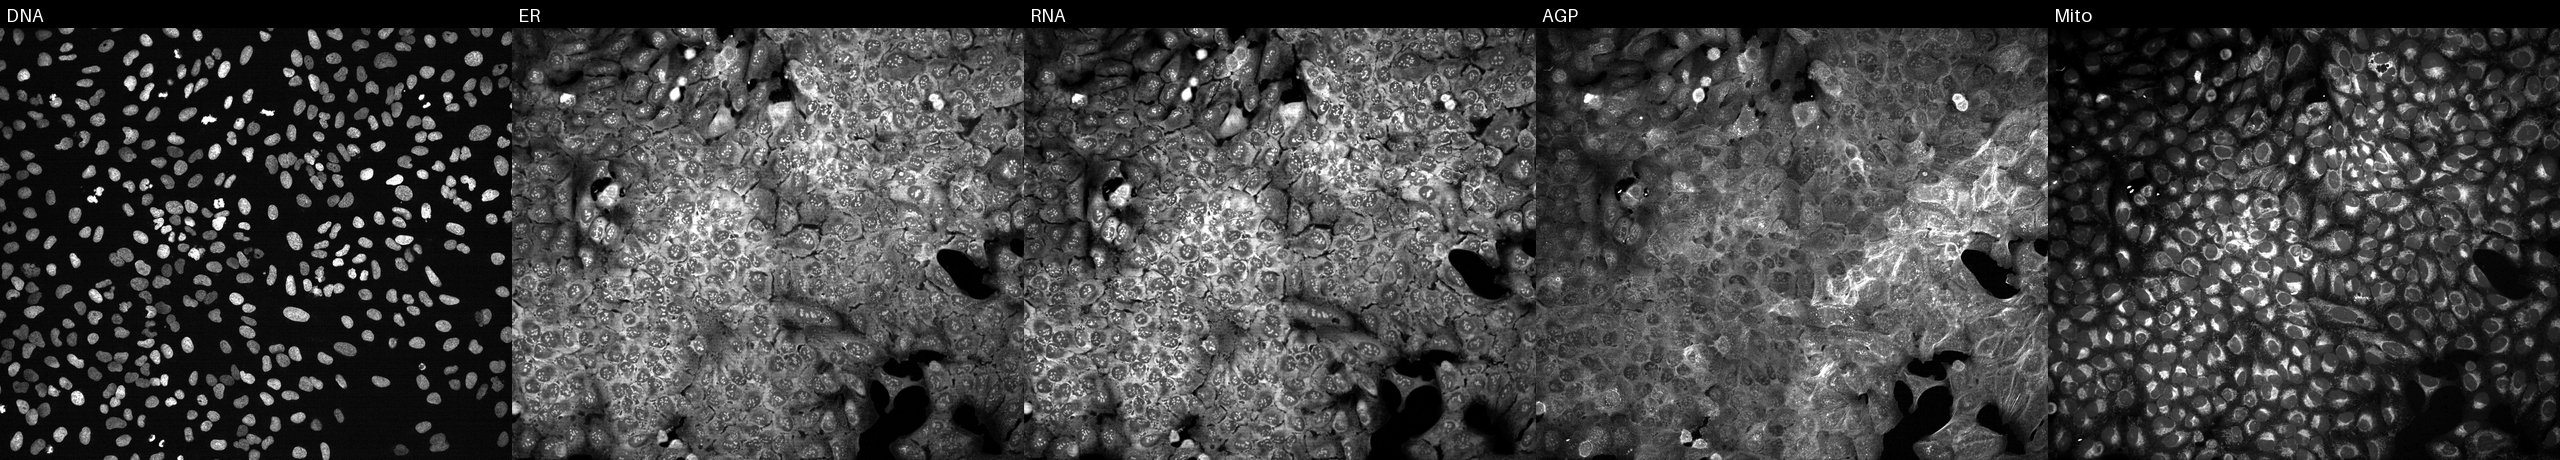
Five-channel Cell Painting image of U2OS cells following CRISPR knockout of ATP1B4 (JUMP id JCP2022_800707). Channels (left→right): DNA, ER, RNA, AGP, and Mito.